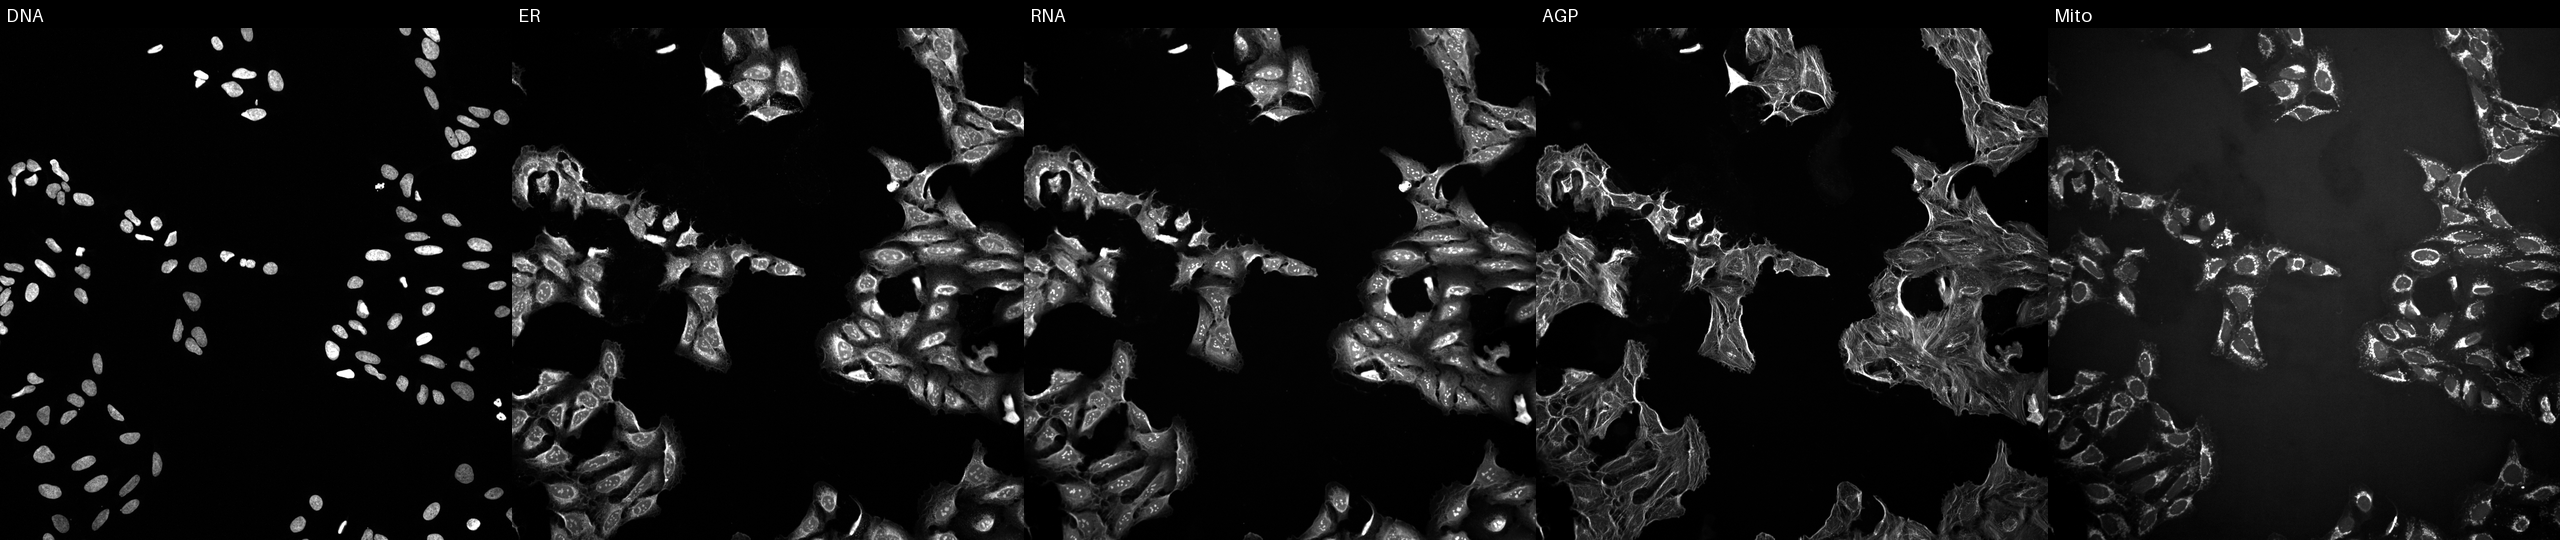
Five-channel Cell Painting image of U2OS cells treated with a small-molecule compound (InChIKey DHMTURDWPRKSOA-UHFFFAOYSA-N) [SMILES: NC(=O)N1CCC(CC(=O)N2CCC(C3c4ncc(Br)cc4CCc4cc(Cl)cc(Br)c43)CC2)CC1] (JUMP id JCP2022_015955). The five panels, left to right, show DNA, ER, RNA, AGP, and Mito.